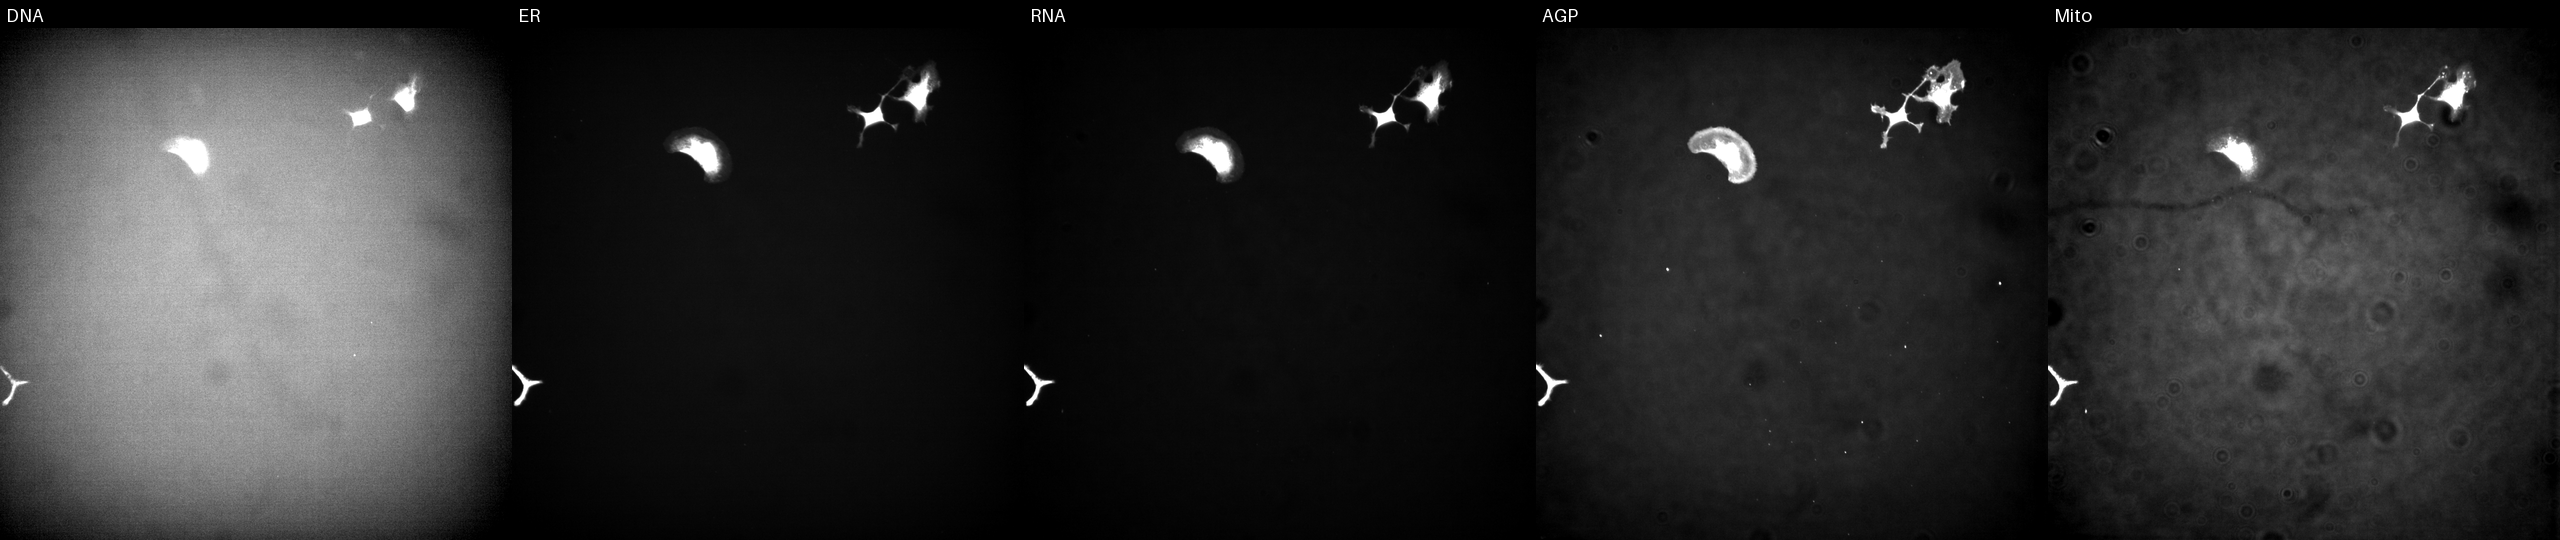
This image strip shows the five Cell Painting channels for a single field of U2OS cells overexpressing BLK via ORF transduction (JUMP id JCP2022_913581). The five panels, left to right, show DNA (nuclei); ER (endoplasmic reticulum); RNA (nucleoli and cytoplasmic RNA); AGP (actin cytoskeleton, Golgi, and plasma membrane); Mito (mitochondria). Source 4, plate BR00123945, well M12.